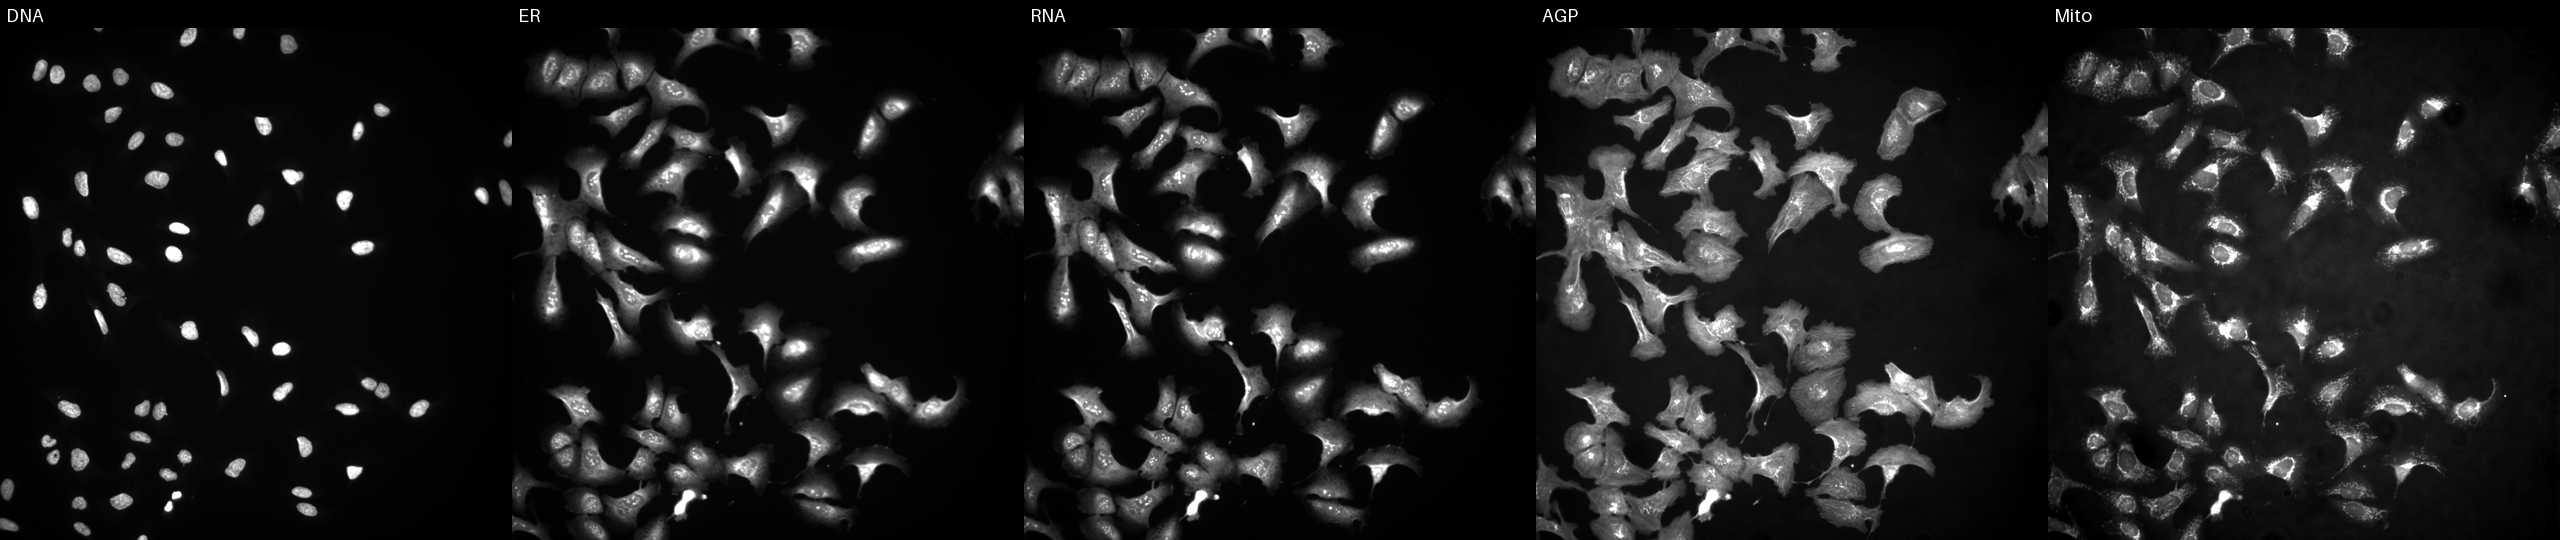
High-content fluorescence microscopy (Cell Painting). Cell line: U2OS. Perturbation: with ACTN4 overexpressed (ORF). The five panels, left to right, show DNA, ER, RNA, AGP, and Mito.